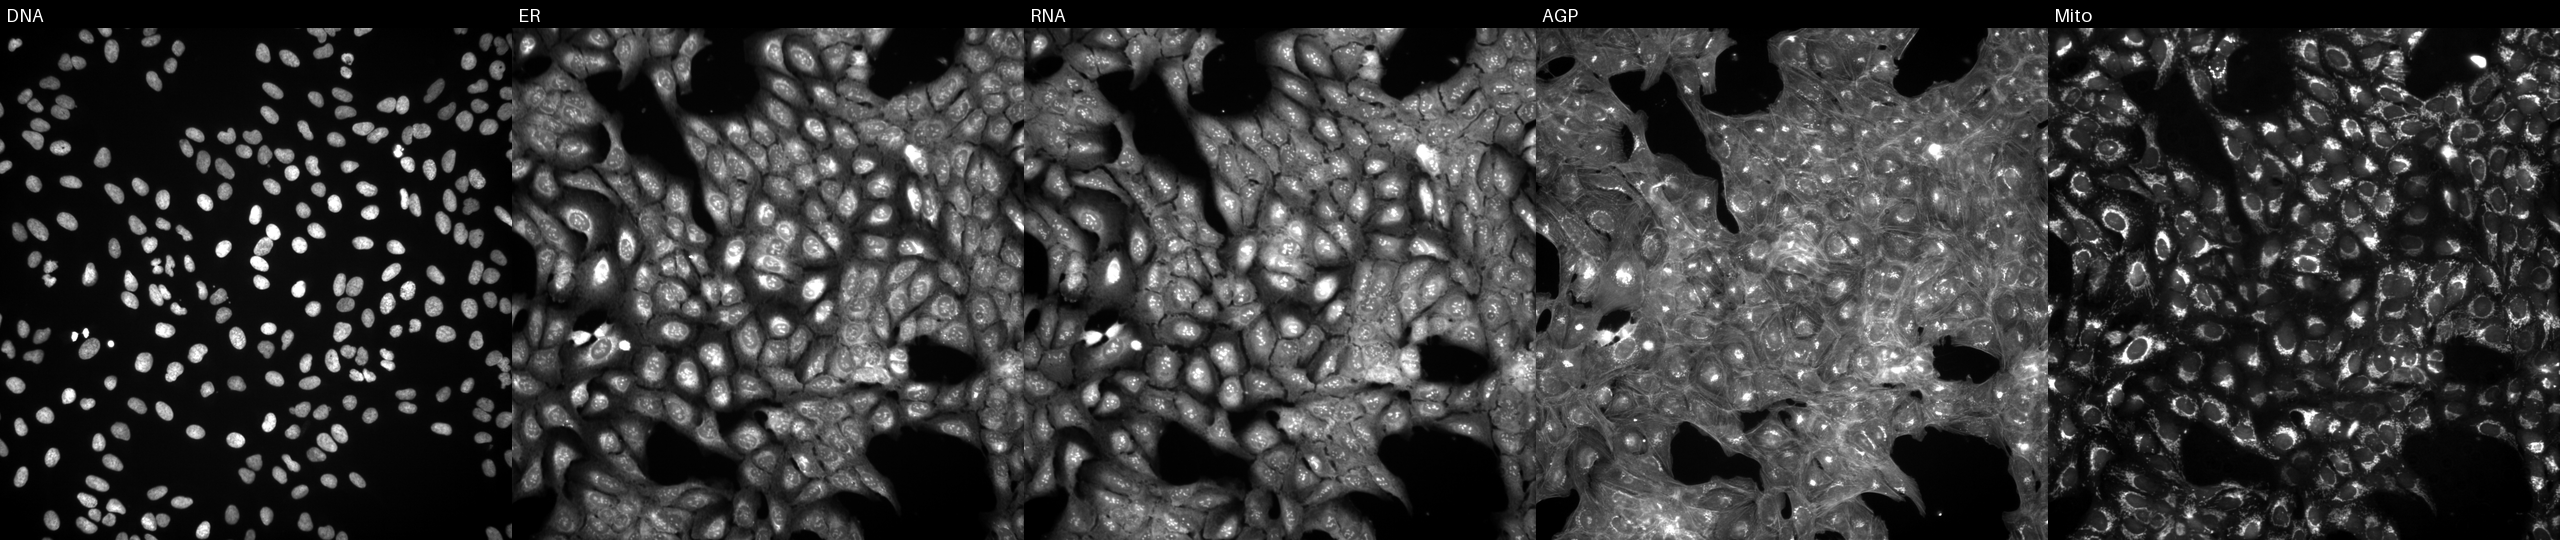
JUMP Cell Painting — COMPOUND plate. U2OS cells perturbed with a small-molecule compound (InChIKey QNFFHXIUWANTBD-UHFFFAOYSA-N). From left to right: DNA, ER, RNA, AGP, and Mito. Source 3, plate BR5867b3, well N19.